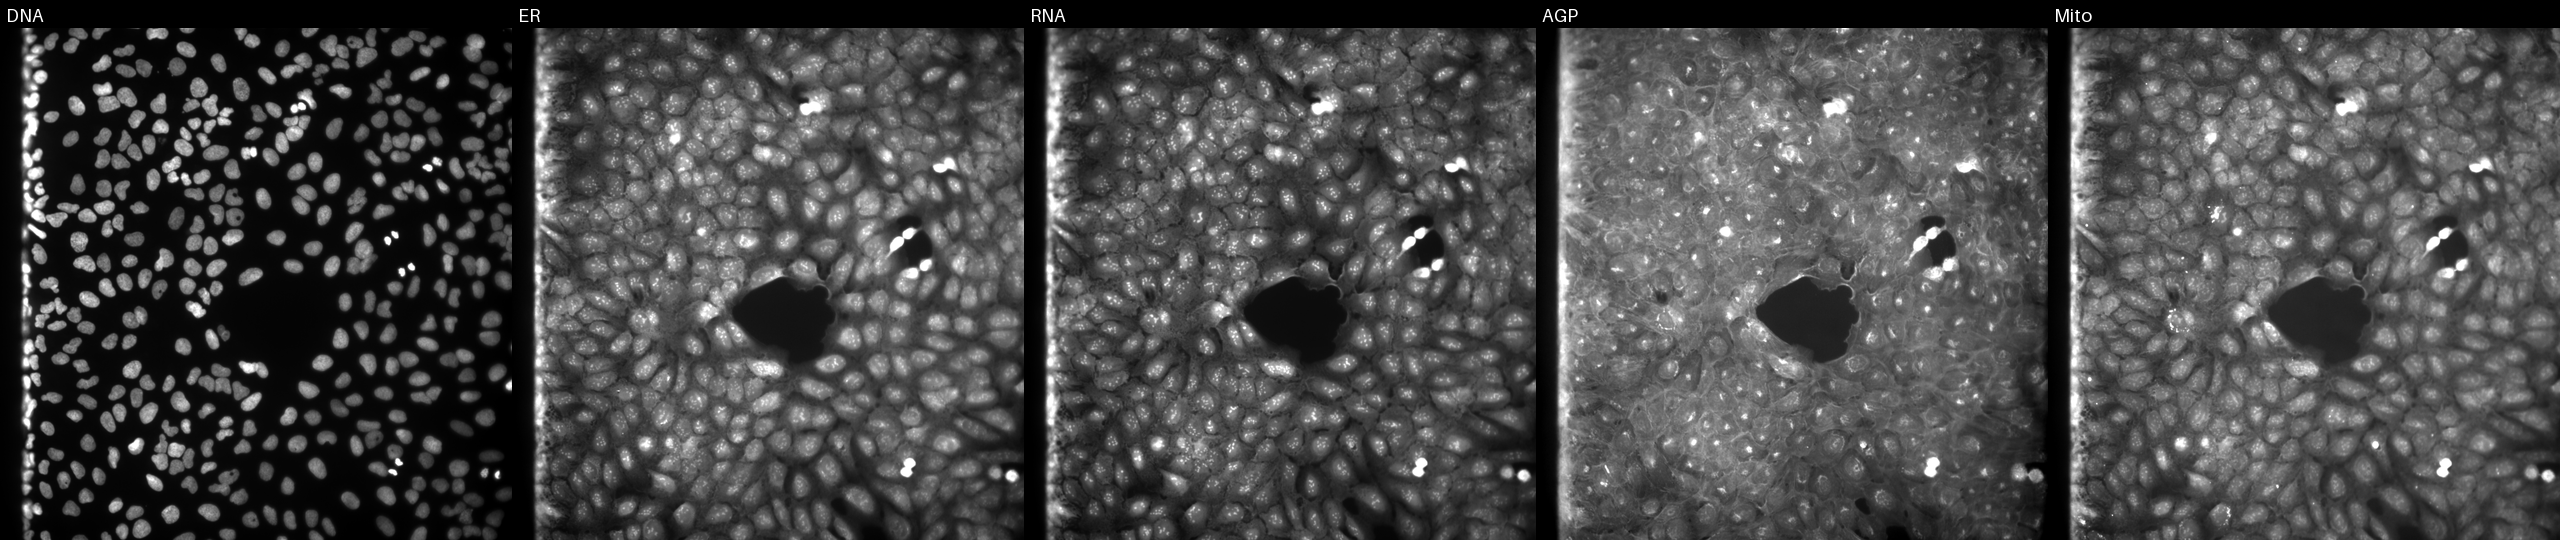
U2OS cells, Cell Painting assay, perturbed with a small-molecule compound (InChIKey MTMXIDCSVLVFRX-UHFFFAOYSA-N). Channels (left→right): DNA (nuclei); ER (endoplasmic reticulum); RNA (nucleoli and cytoplasmic RNA); AGP (actin cytoskeleton, Golgi, and plasma membrane); Mito (mitochondria). Each panel is percentile-stretched 16-bit fluorescence.